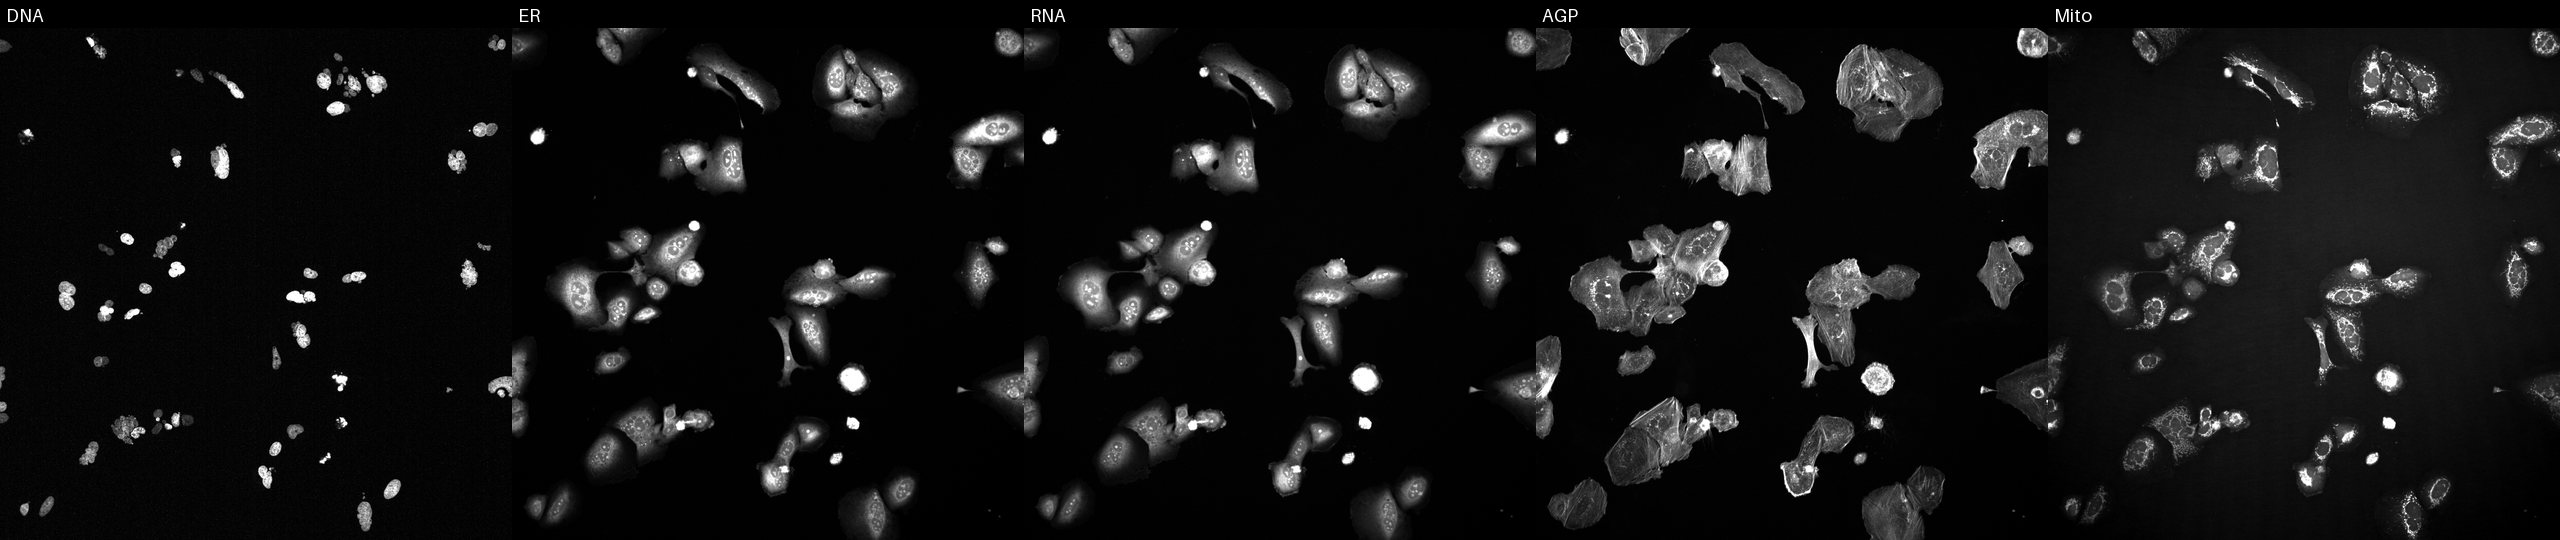
Five-channel Cell Painting image of U2OS cells exposed to a small-molecule compound (InChIKey MEODTTKRBGAUKU-UHFFFAOYSA-N). Panels show, left to right, DNA (nuclei); ER (endoplasmic reticulum); RNA (nucleoli and cytoplasmic RNA); AGP (actin cytoskeleton, Golgi, and plasma membrane); Mito (mitochondria). Source 2, plate 1053601756, well E06.